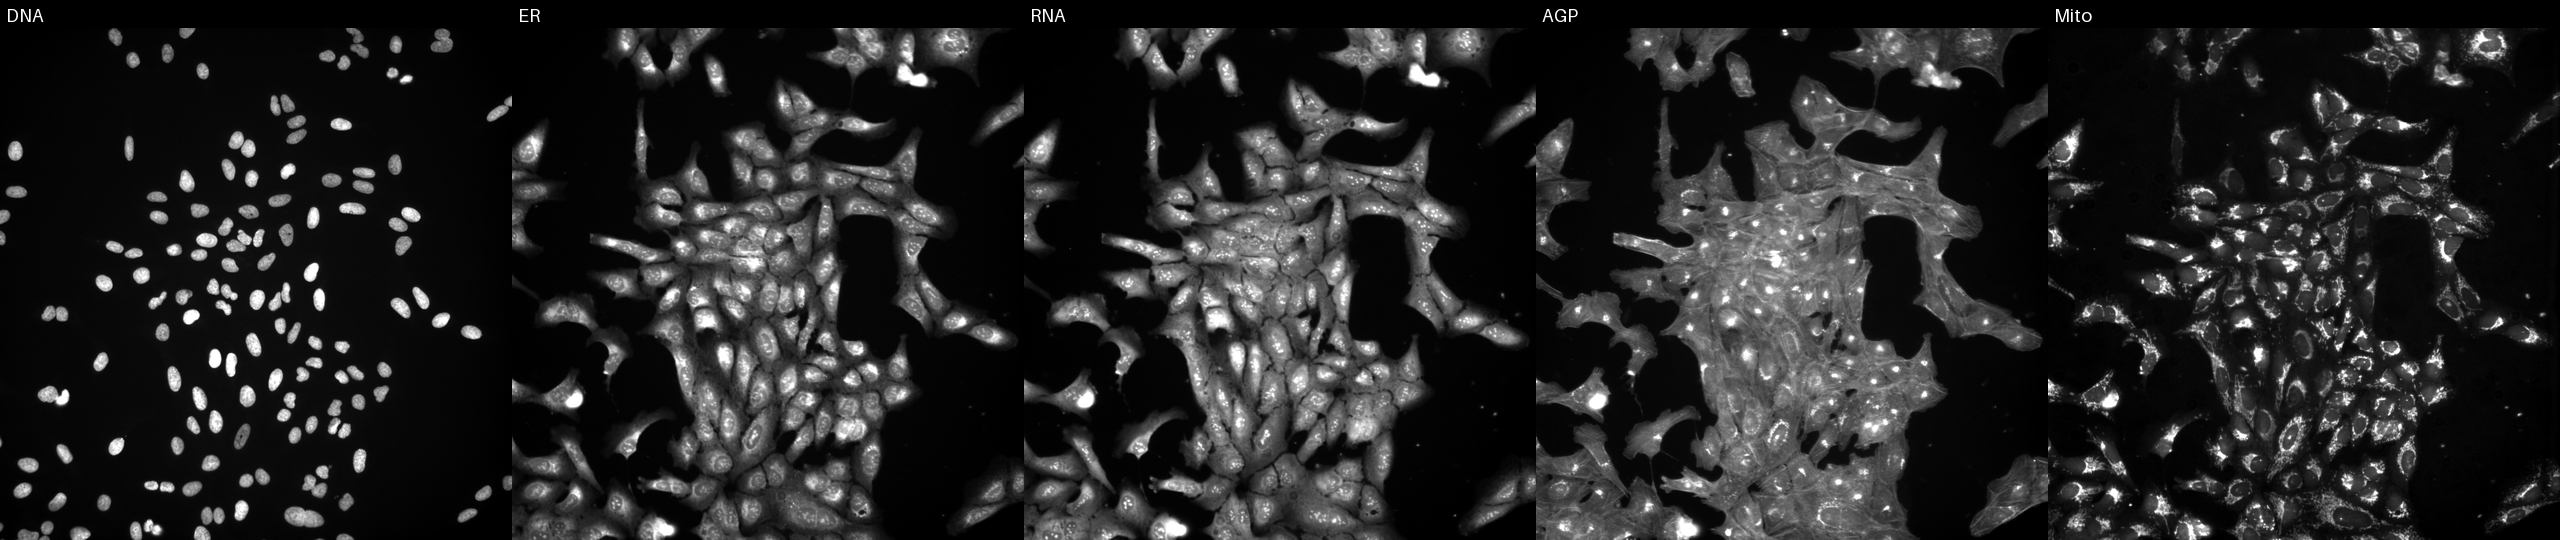
Panels show, left to right, DNA, ER, RNA, AGP, and Mito. U2OS osteosarcoma cells perturbed with a small-molecule compound. Cell Painting assay, JUMP-CP dataset.